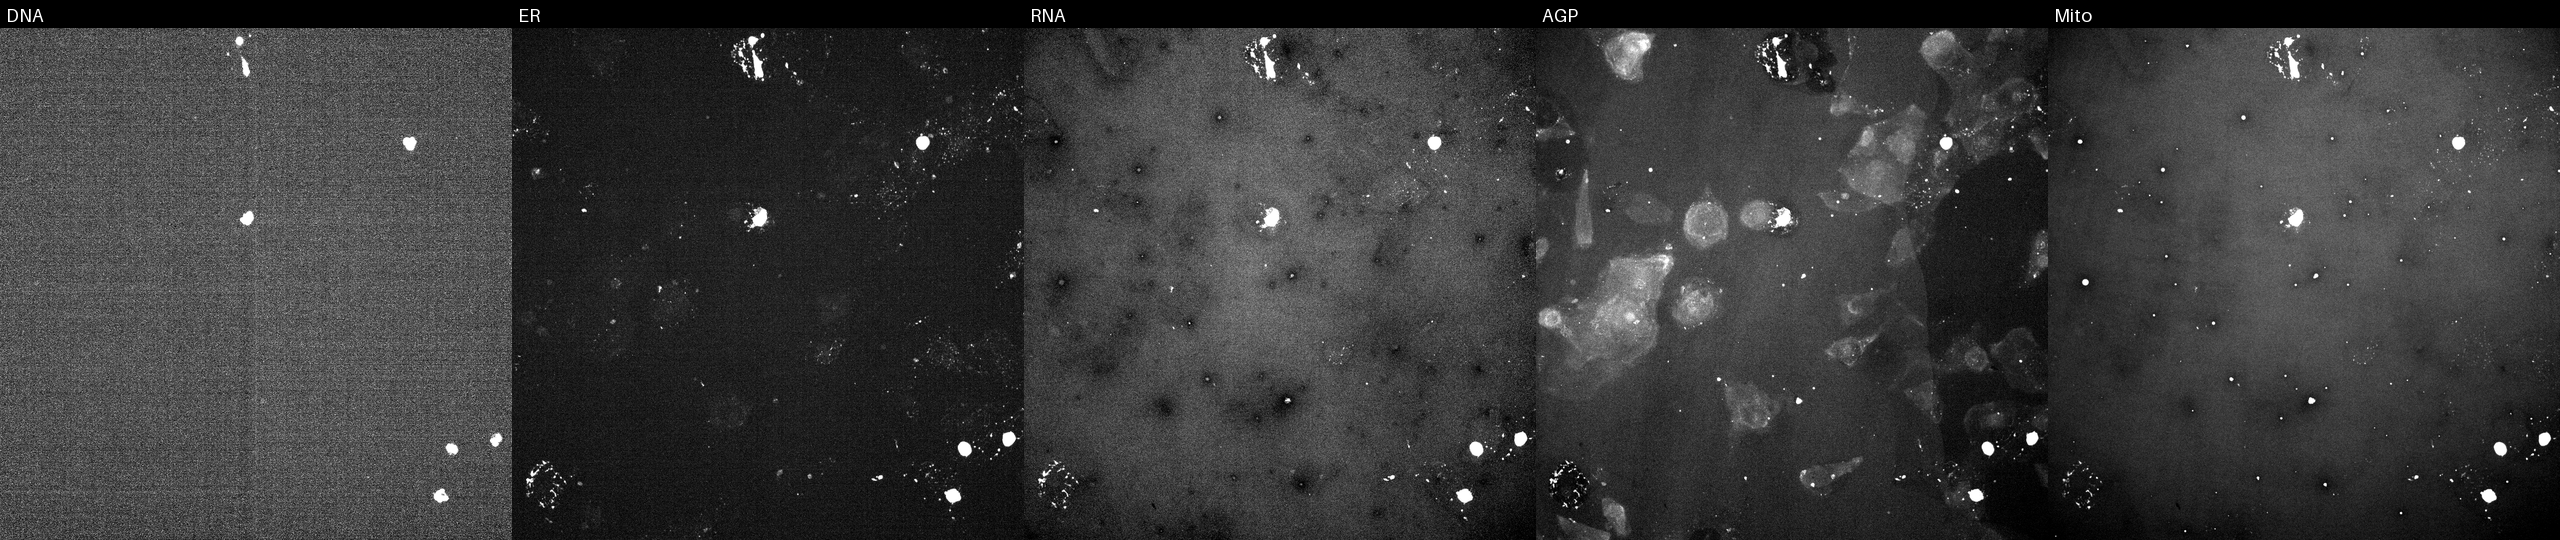
U2OS cells, Cell Painting assay, exposed to a small-molecule compound (InChIKey RXWNCPJZOCPEPQ-UHFFFAOYSA-N) [SMILES: COc1ccc(CC(N)C(=O)NC2C(CO)OC(n3cnc4c(N(C)C)ncnc43)C2O)cc1] (JUMP id JCP2022_081430). From left to right: DNA, ER, RNA, AGP, and Mito. Each panel is percentile-stretched 16-bit fluorescence. Source 5, plate ACPJUM051, well G10.